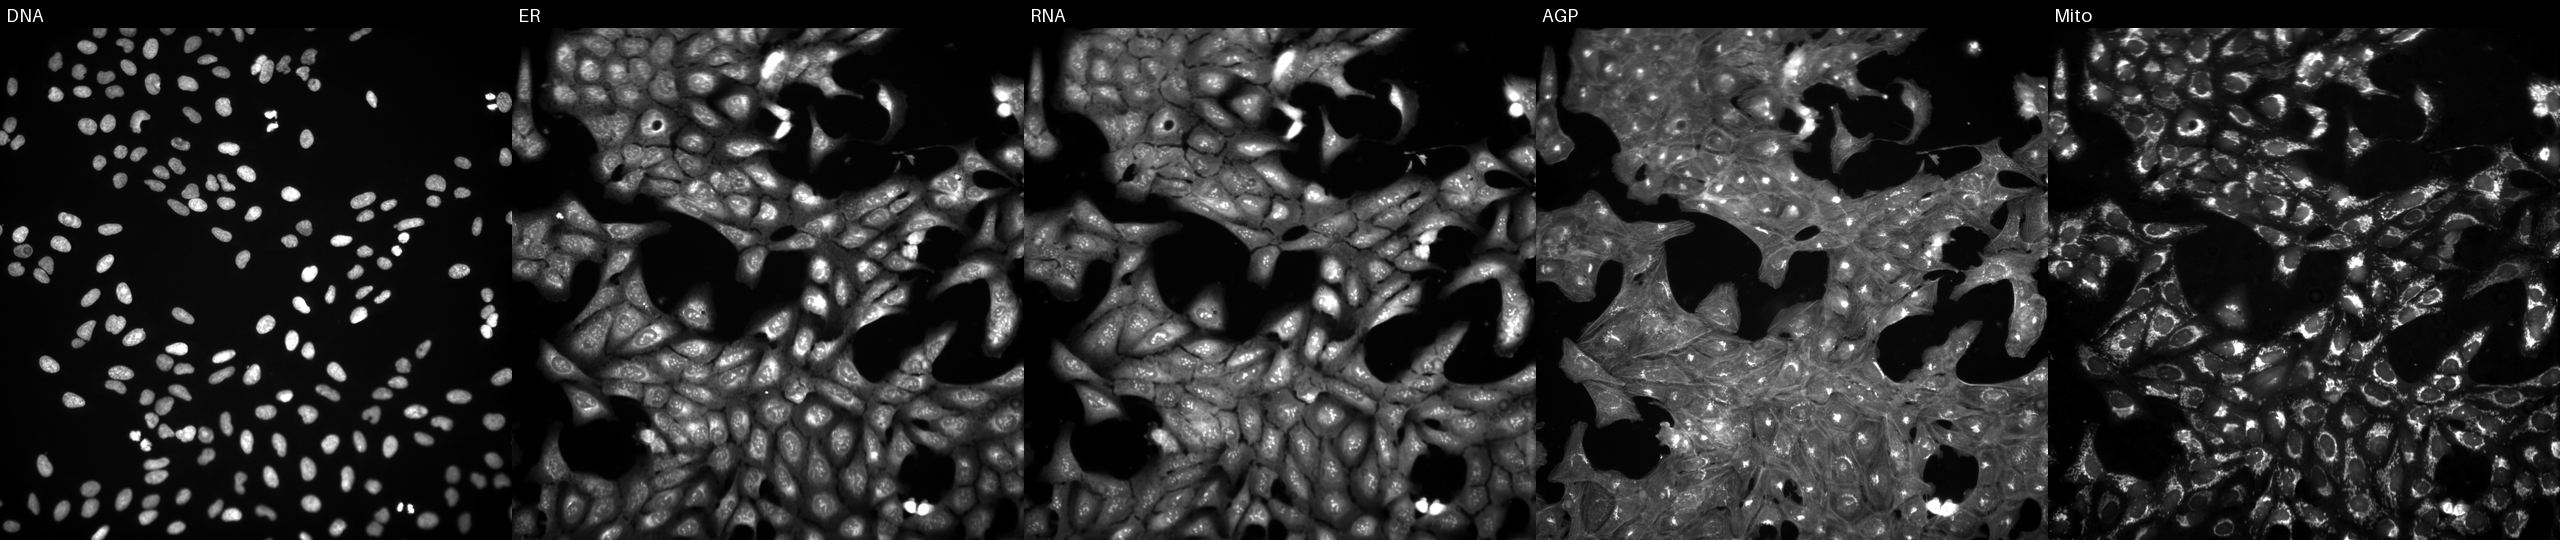
This image strip shows the five Cell Painting channels for a single field of U2OS cells exposed to DMSO alone as a negative control (JUMP id JCP2022_033924). Channels (left→right): DNA (nuclei); ER (endoplasmic reticulum); RNA (nucleoli and cytoplasmic RNA); AGP (actin cytoskeleton, Golgi, and plasma membrane); Mito (mitochondria).